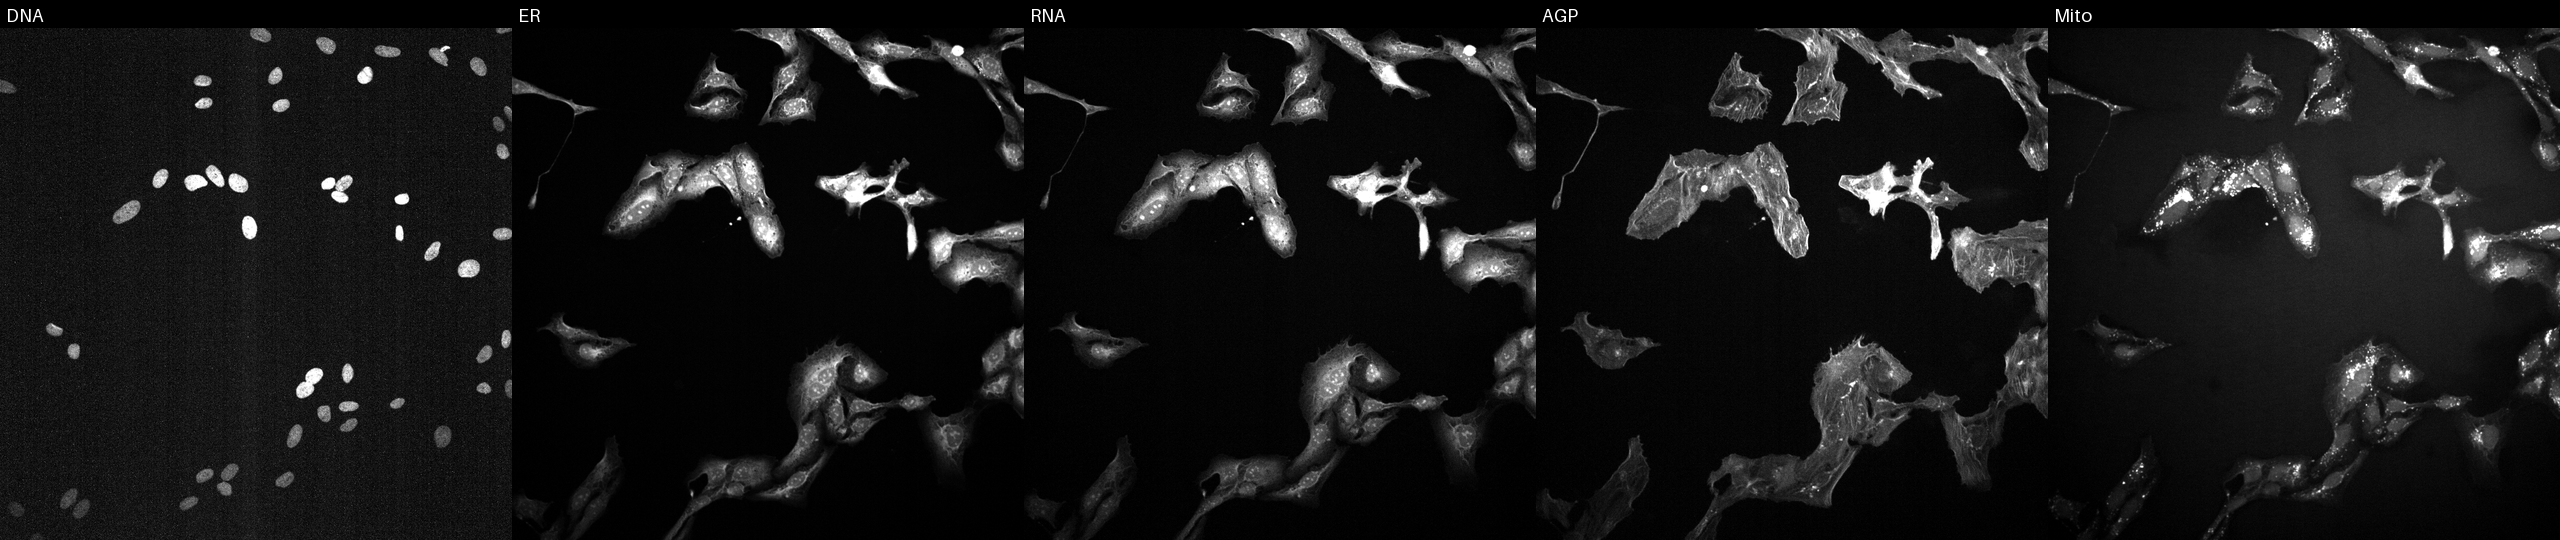
Five-channel Cell Painting image of U2OS cells exposed to a small-molecule compound (JUMP id JCP2022_074702). The five panels, left to right, show Hoechst 33342, concanavalin A, SYTO 14, phalloidin and WGA, MitoTracker.